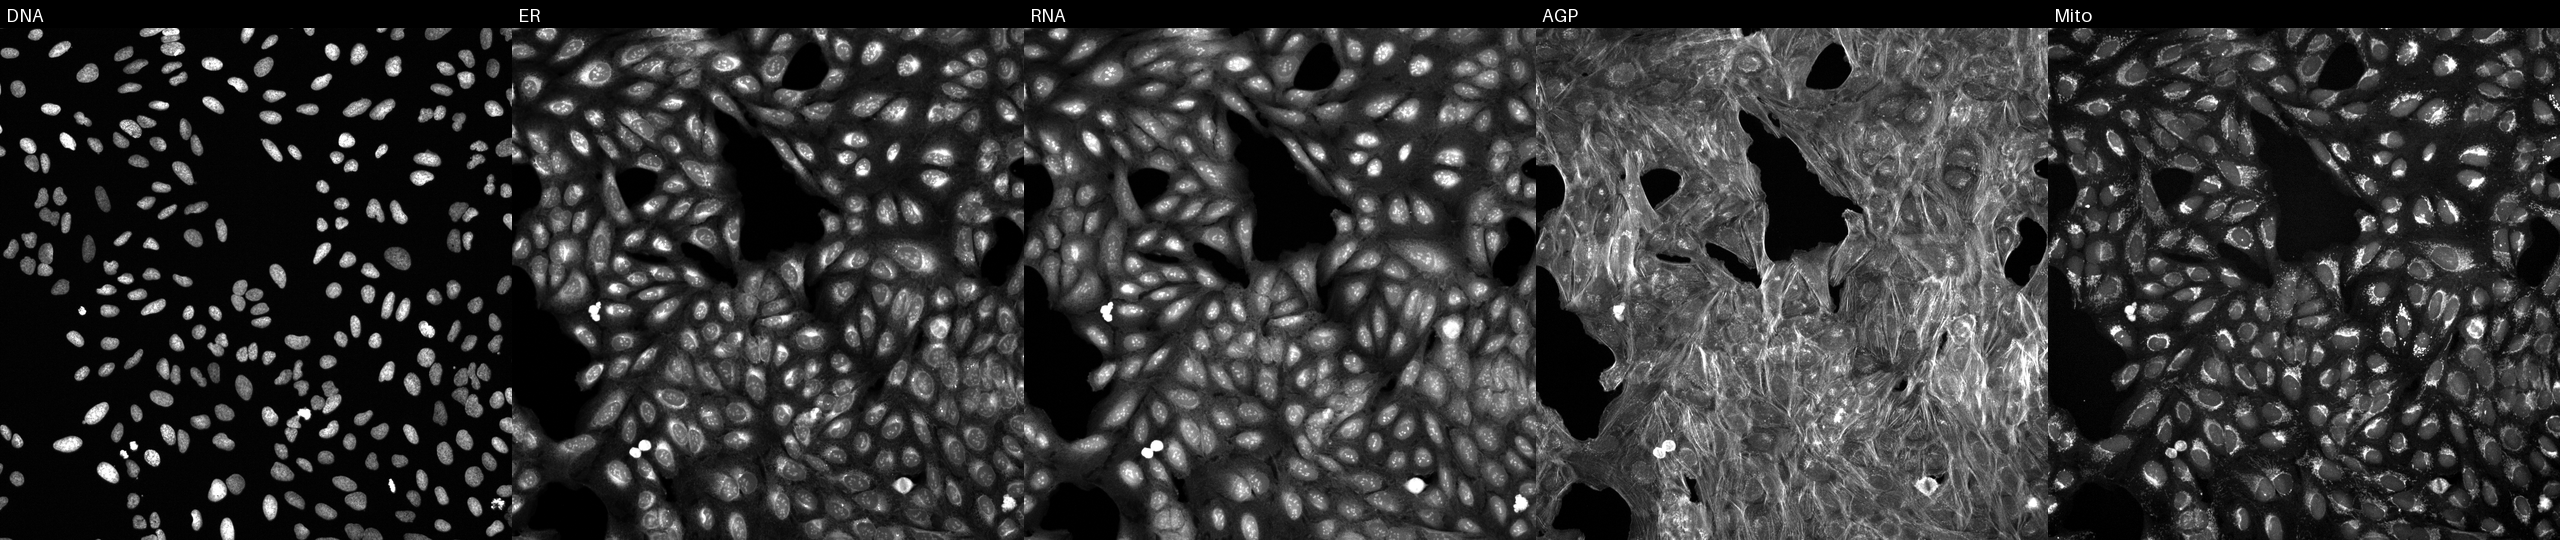
Five-channel Cell Painting image of U2OS cells exposed to a small-molecule compound (InChIKey TWMTZBXTZBXVLT-UHFFFAOYSA-N) (JUMP id JCP2022_087191). Channels (left→right): DNA (nuclei); ER (endoplasmic reticulum); RNA (nucleoli and cytoplasmic RNA); AGP (actin cytoskeleton, Golgi, and plasma membrane); Mito (mitochondria). Source 6, plate 110000293083, well E10.